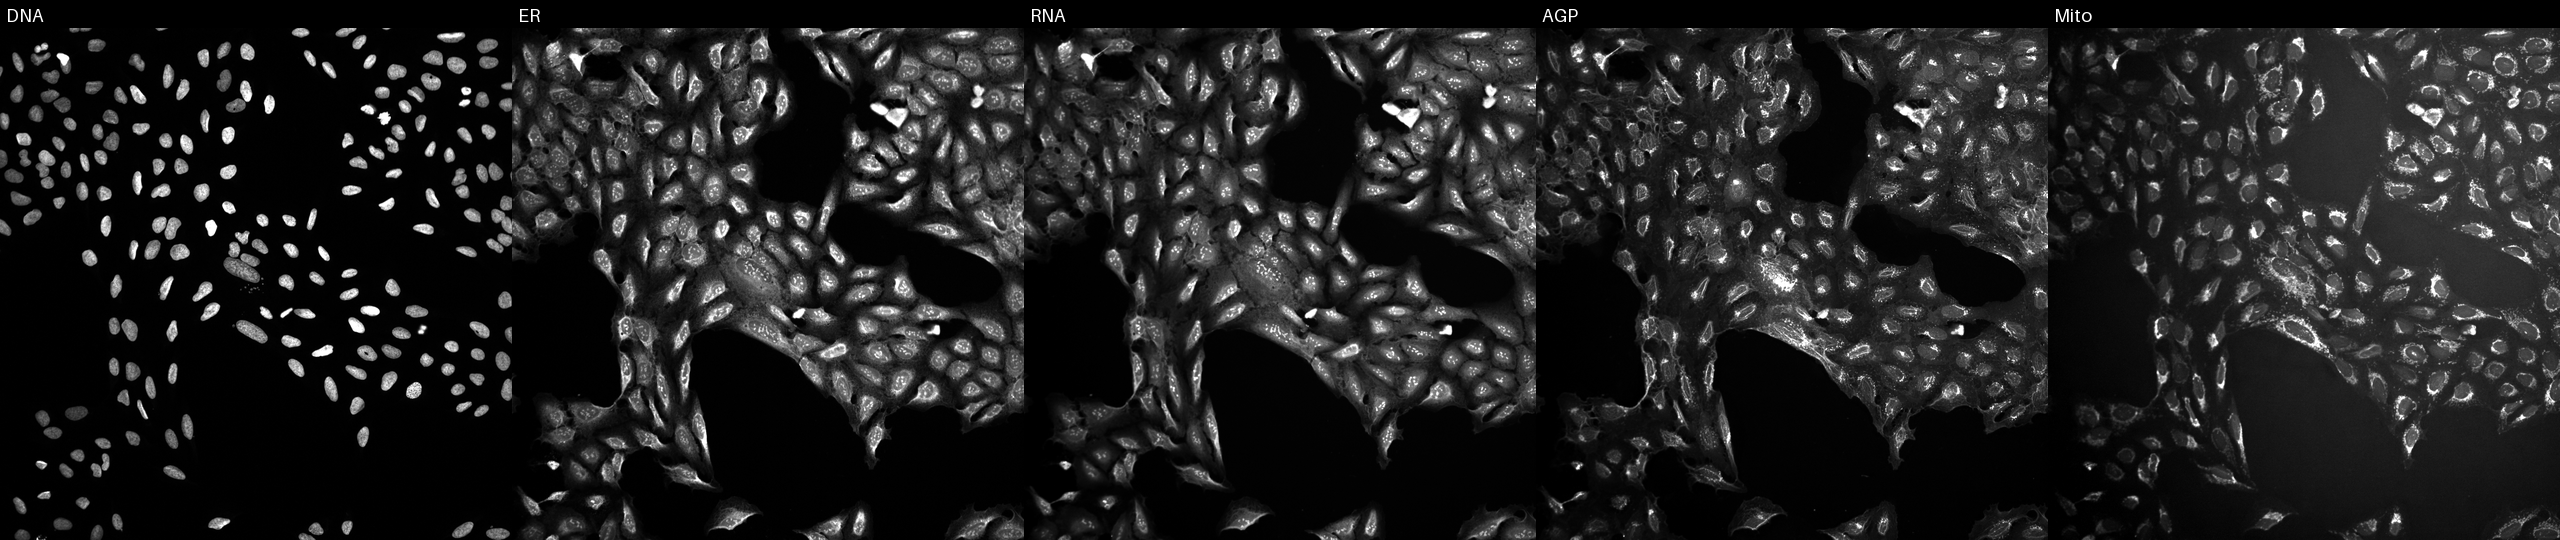
JUMP Cell Painting — TARGET2 plate. U2OS cells perturbed with a small-molecule compound (InChIKey ZYGHJZDHTFUPRJ-UHFFFAOYSA-N). From left to right: DNA (nuclei); ER (endoplasmic reticulum); RNA (nucleoli and cytoplasmic RNA); AGP (actin cytoskeleton, Golgi, and plasma membrane); Mito (mitochondria).